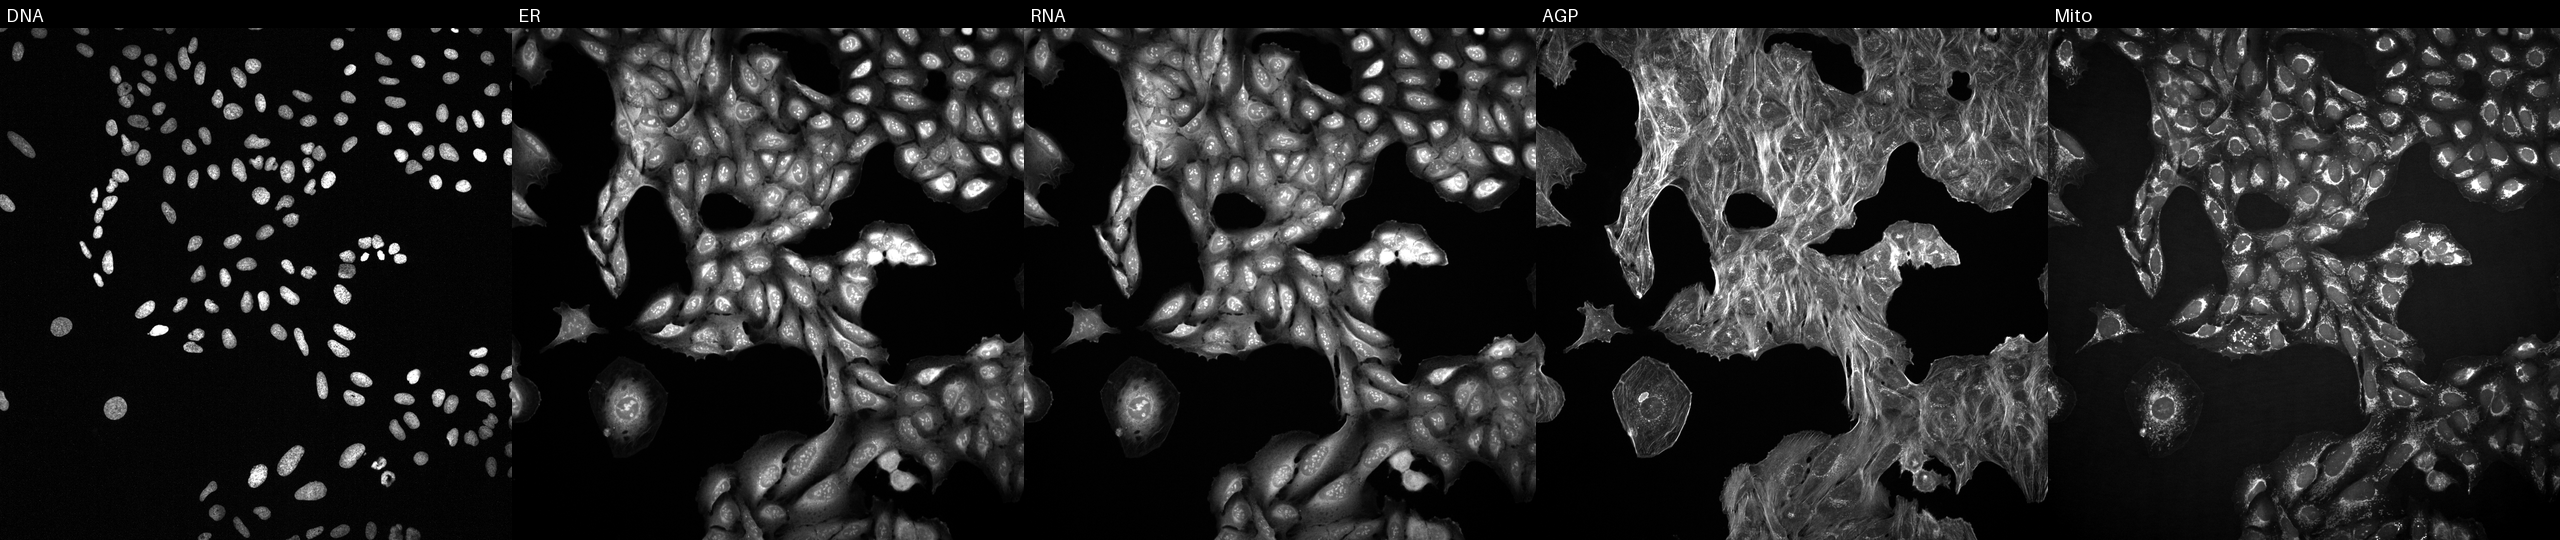
U2OS cells, Cell Painting assay, treated with a small-molecule compound. Channels (left→right): Hoechst 33342, concanavalin A, SYTO 14, phalloidin and WGA, MitoTracker. Each panel is percentile-stretched 16-bit fluorescence.